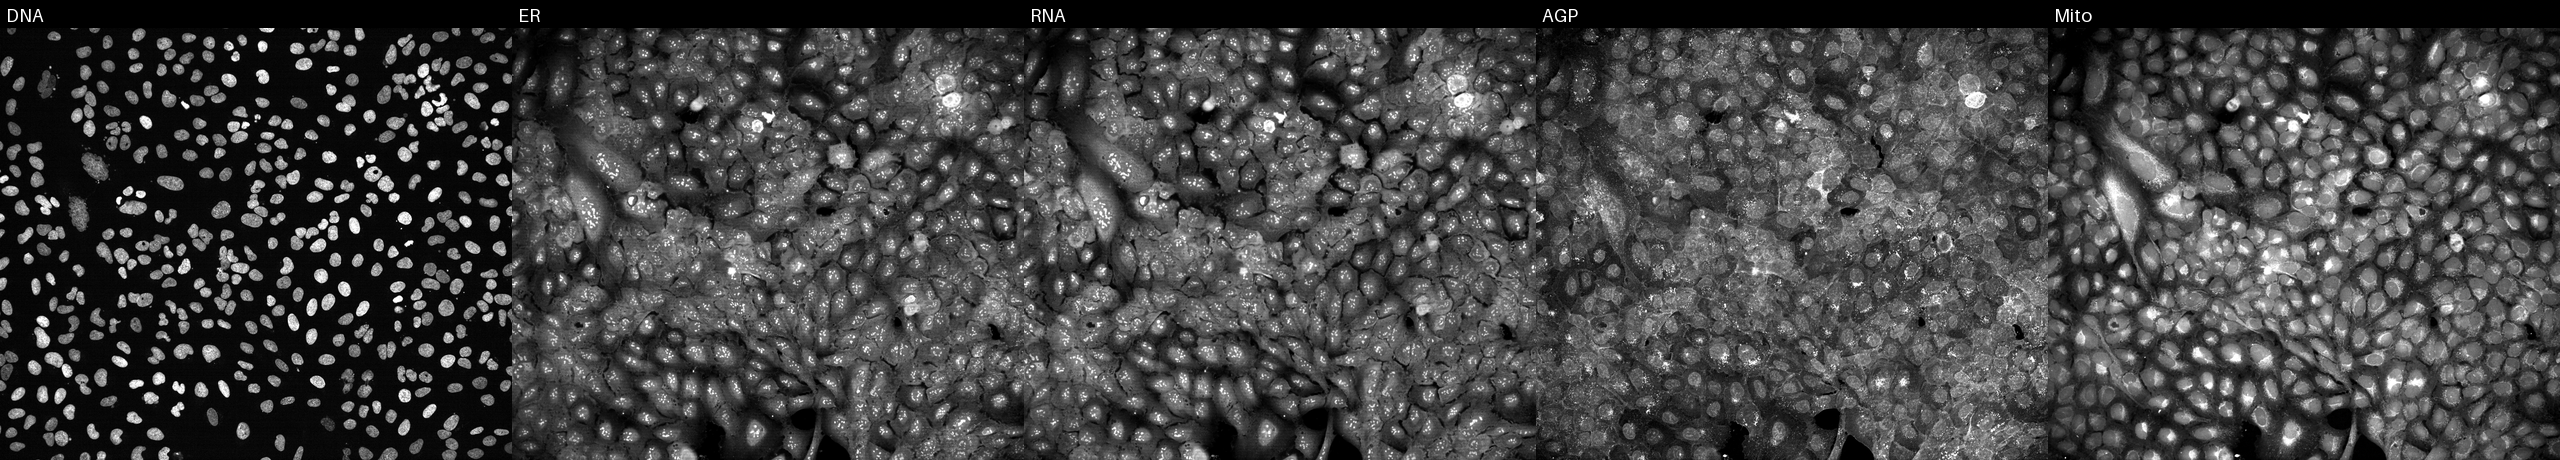
This image strip shows the five Cell Painting channels for a single field of U2OS cells CRISPR-edited to disrupt IDH3A (JUMP id JCP2022_803322). Panels show, left to right, DNA, ER, RNA, AGP, and Mito.